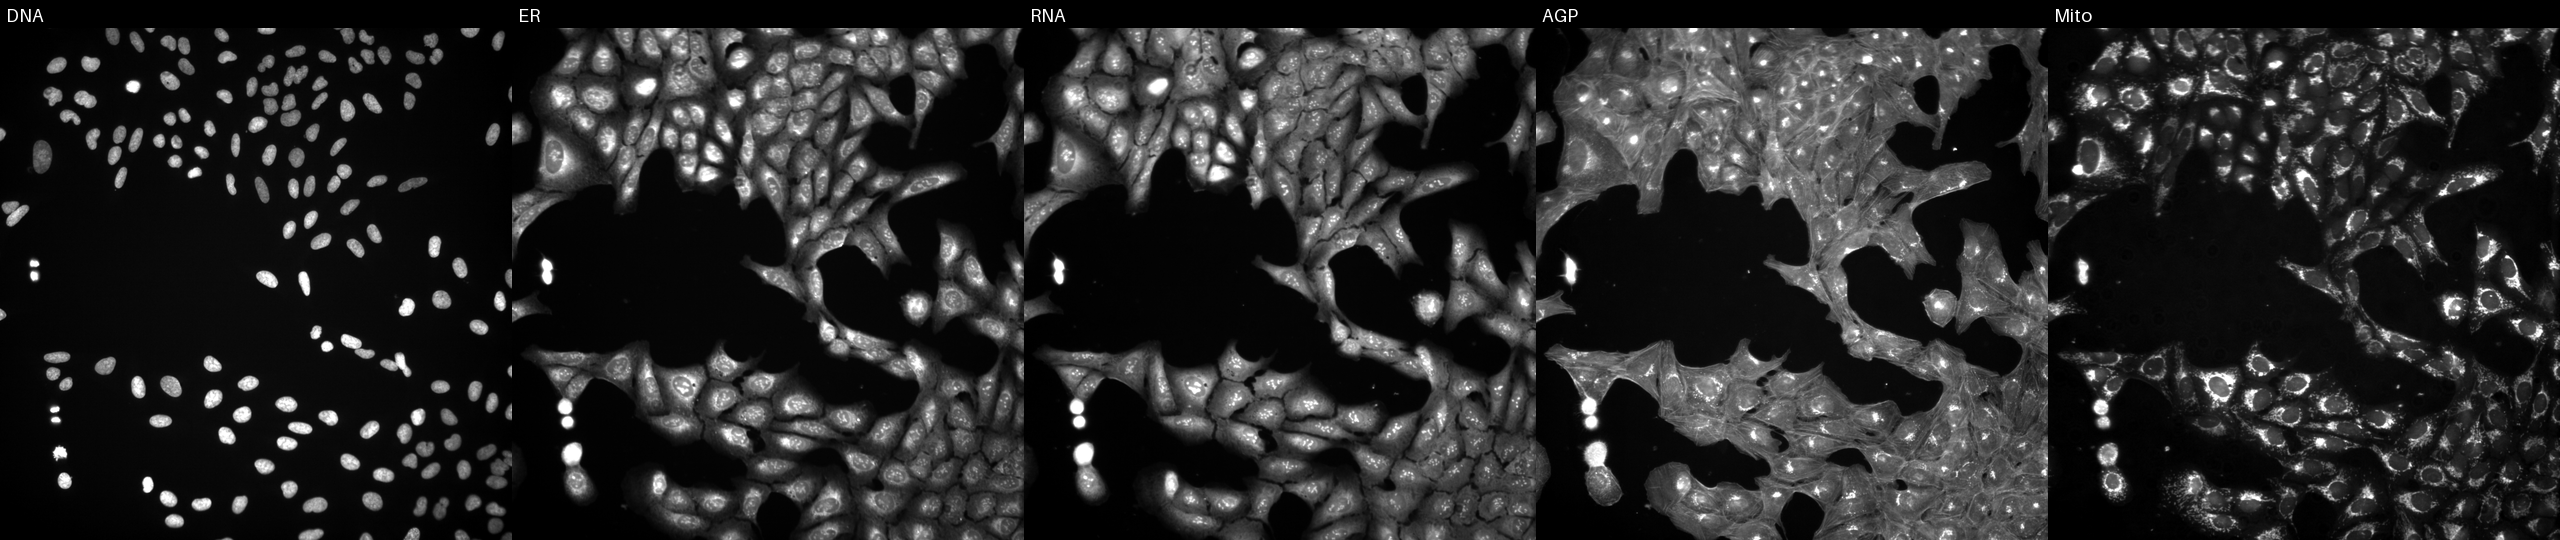
JUMP Cell Painting — COMPOUND plate. U2OS cells treated with a small-molecule compound (InChIKey ZVKLHIPGOQNOLB-UHFFFAOYSA-N) [SMILES: CC(C)CNC(=O)C1CC(=O)OC12CCCCC2] (JUMP id JCP2022_115929). From left to right: Hoechst 33342, concanavalin A, SYTO 14, phalloidin and WGA, MitoTracker.